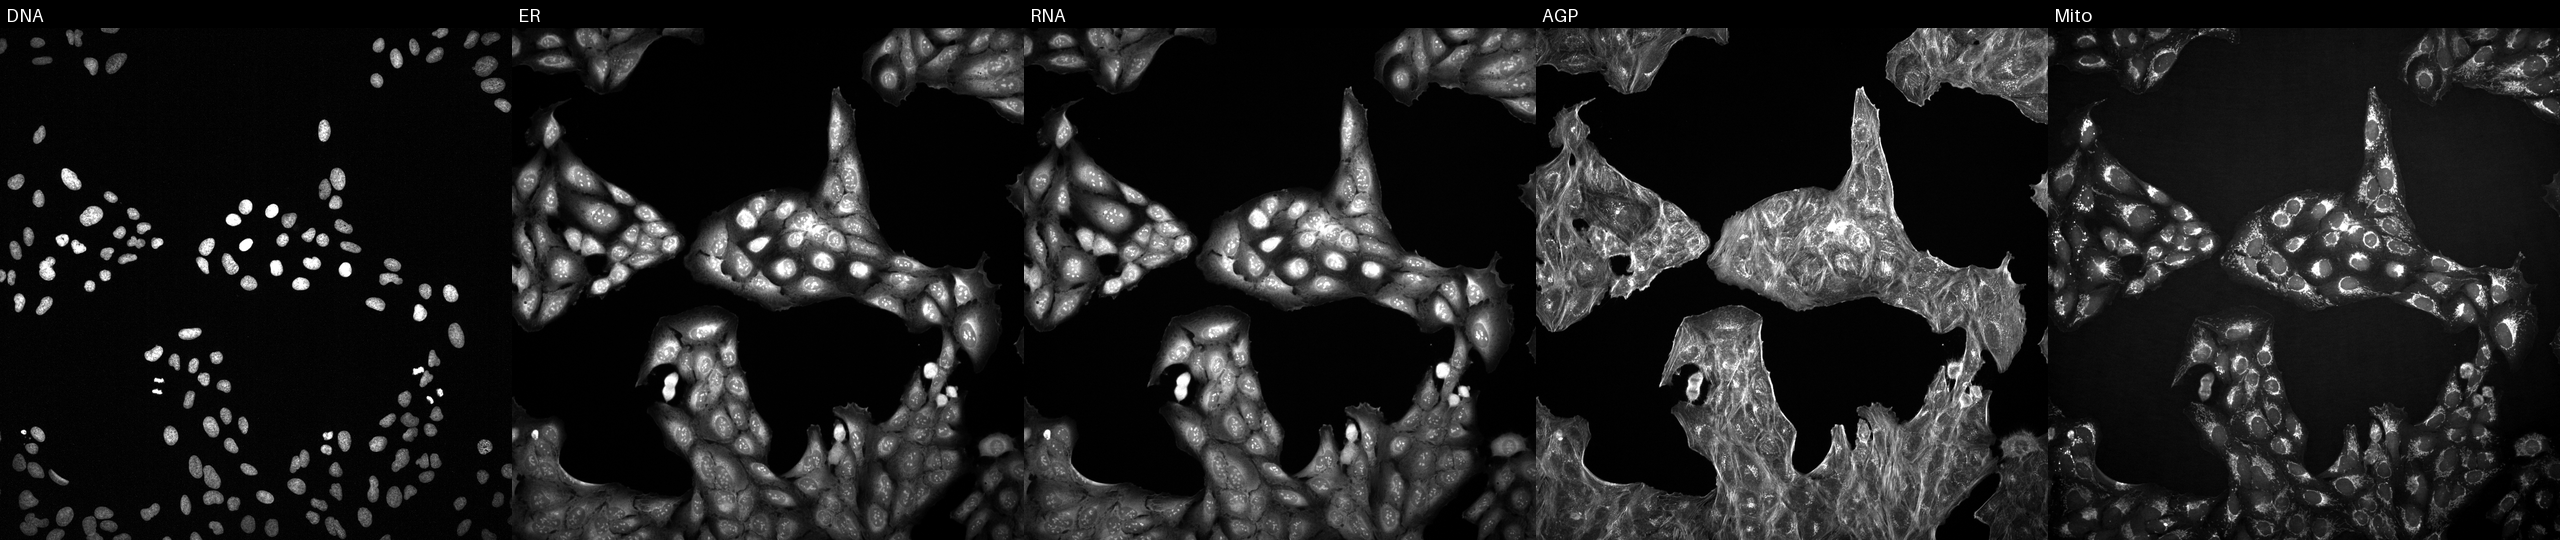
Channels (left→right): DNA, ER, RNA, AGP, and Mito. U2OS osteosarcoma cells with an unidentified perturbation (not annotated in JUMP metadata). Cell Painting assay, JUMP-CP dataset.